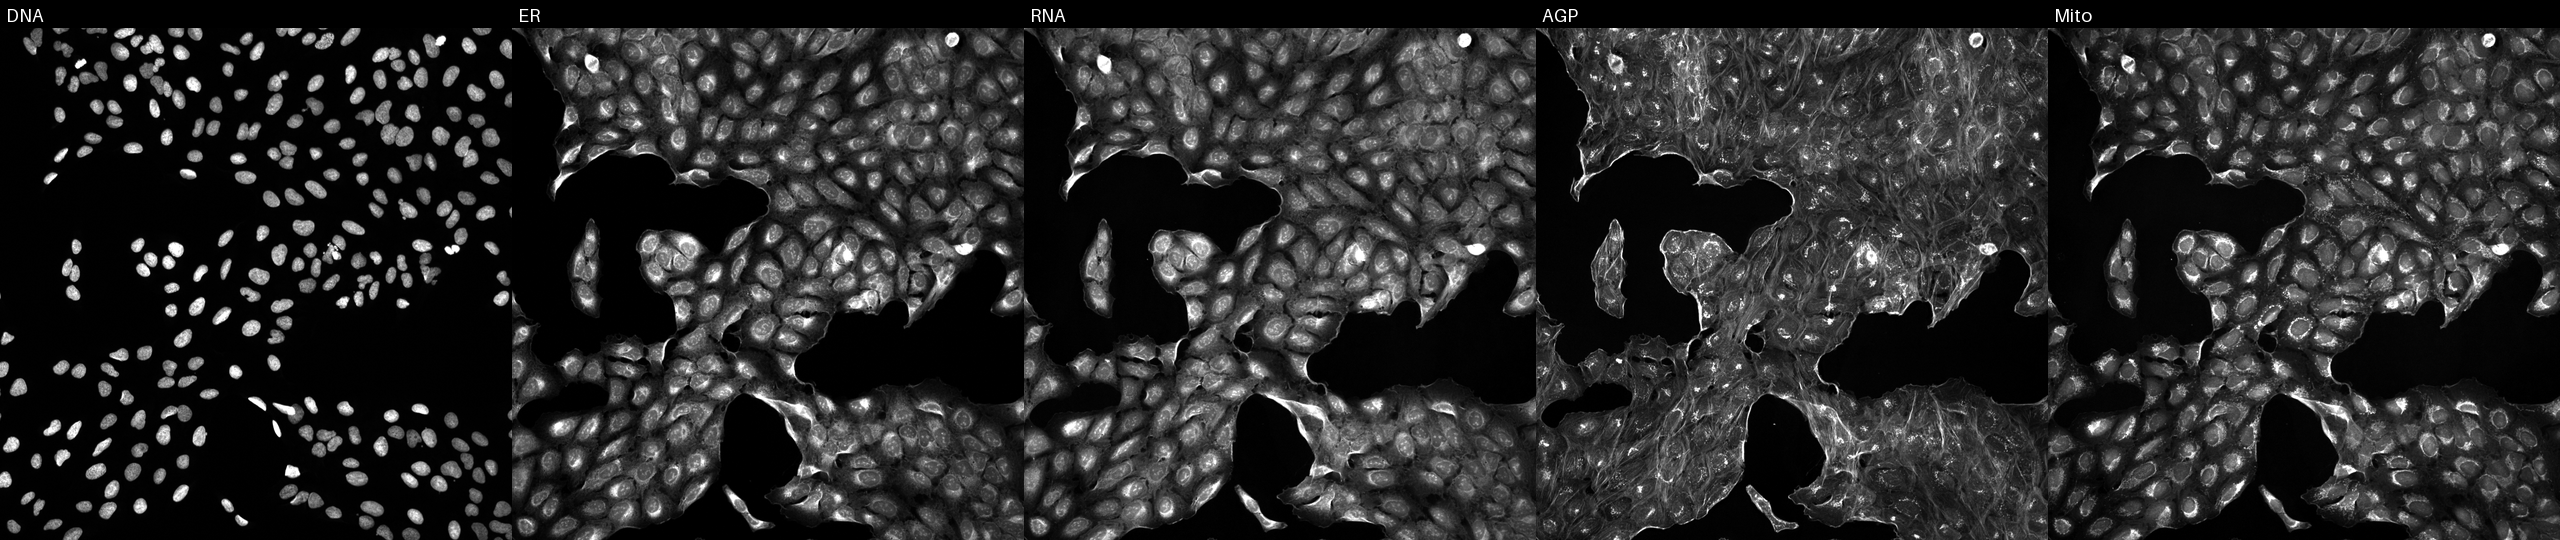
This image strip shows the five Cell Painting channels for a single field of U2OS cells perturbed with a small-molecule compound (InChIKey QXKHYNVANLEOEG-UHFFFAOYSA-N) (JUMP id JCP2022_076523). The five panels, left to right, show DNA, ER, RNA, AGP, and Mito. Source 5, plate ACPJUM032, well H07.